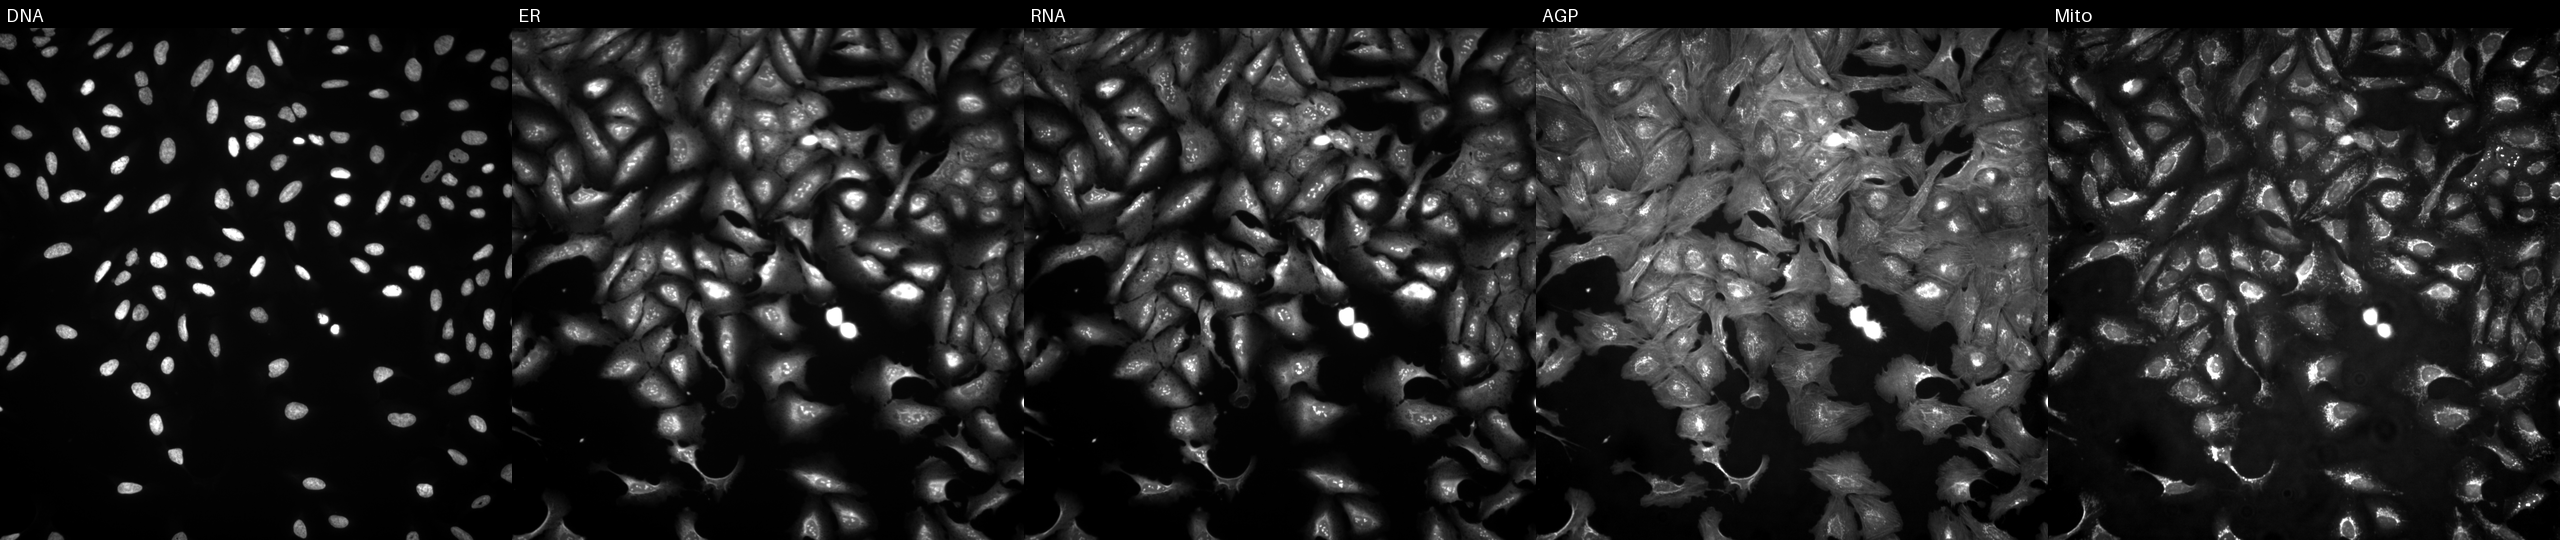
Five-channel Cell Painting image of U2OS cells overexpressing BPESC1 via ORF transduction. Panels show, left to right, DNA, ER, RNA, AGP, and Mito.